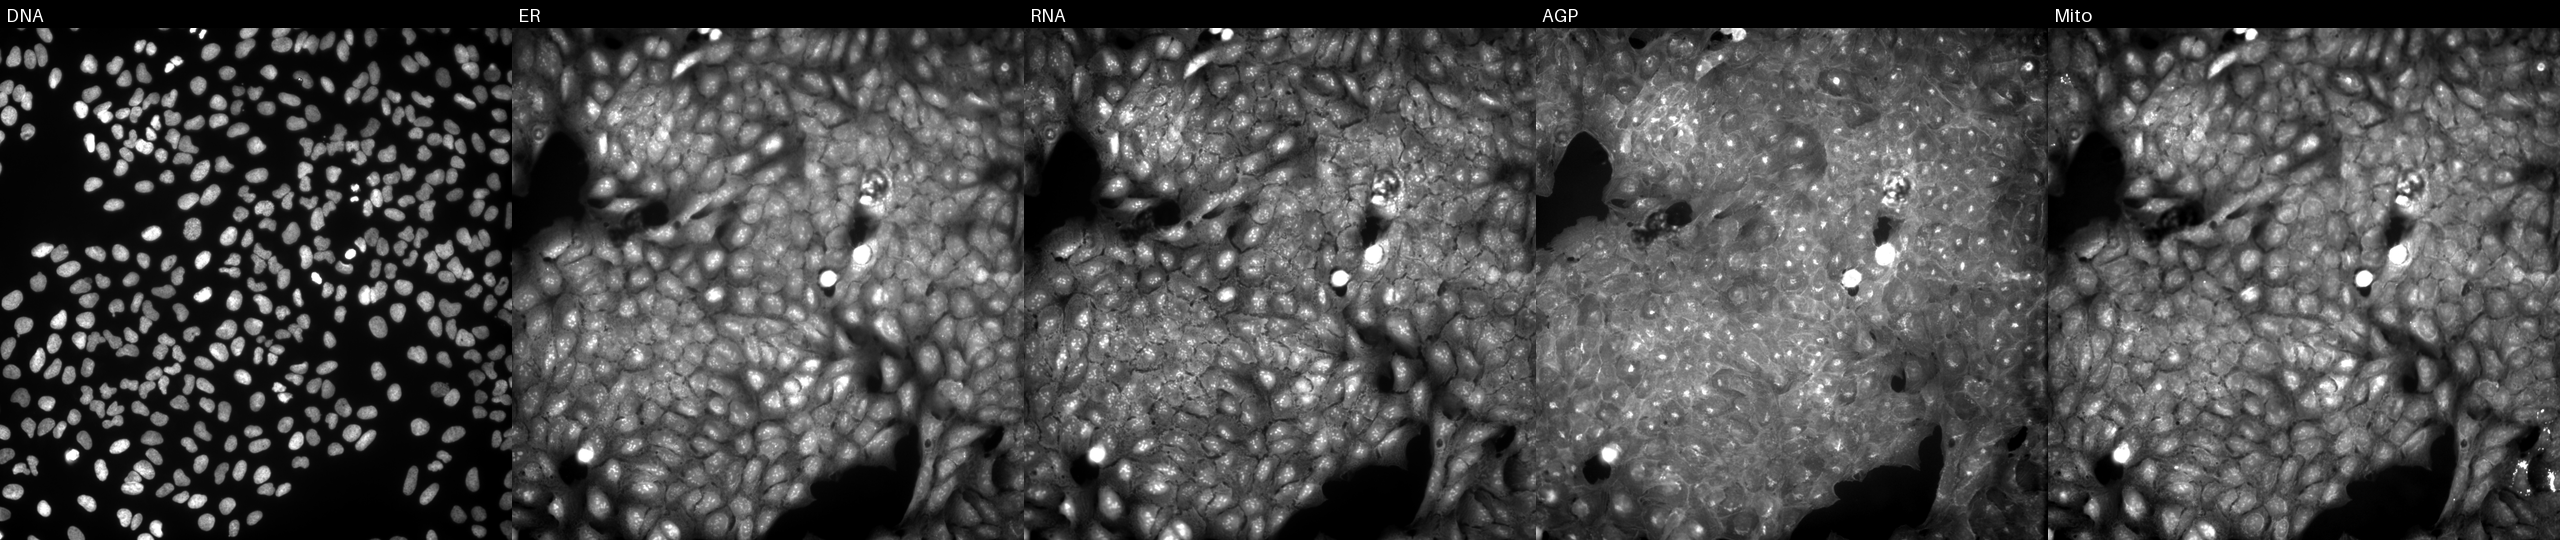
High-content fluorescence microscopy (Cell Painting). Cell line: U2OS. Perturbation: treated with a small-molecule compound (InChIKey GXHCYLBSTKBISE-UHFFFAOYSA-N) (JUMP id JCP2022_028357). The five panels, left to right, show DNA (nuclei); ER (endoplasmic reticulum); RNA (nucleoli and cytoplasmic RNA); AGP (actin cytoskeleton, Golgi, and plasma membrane); Mito (mitochondria).